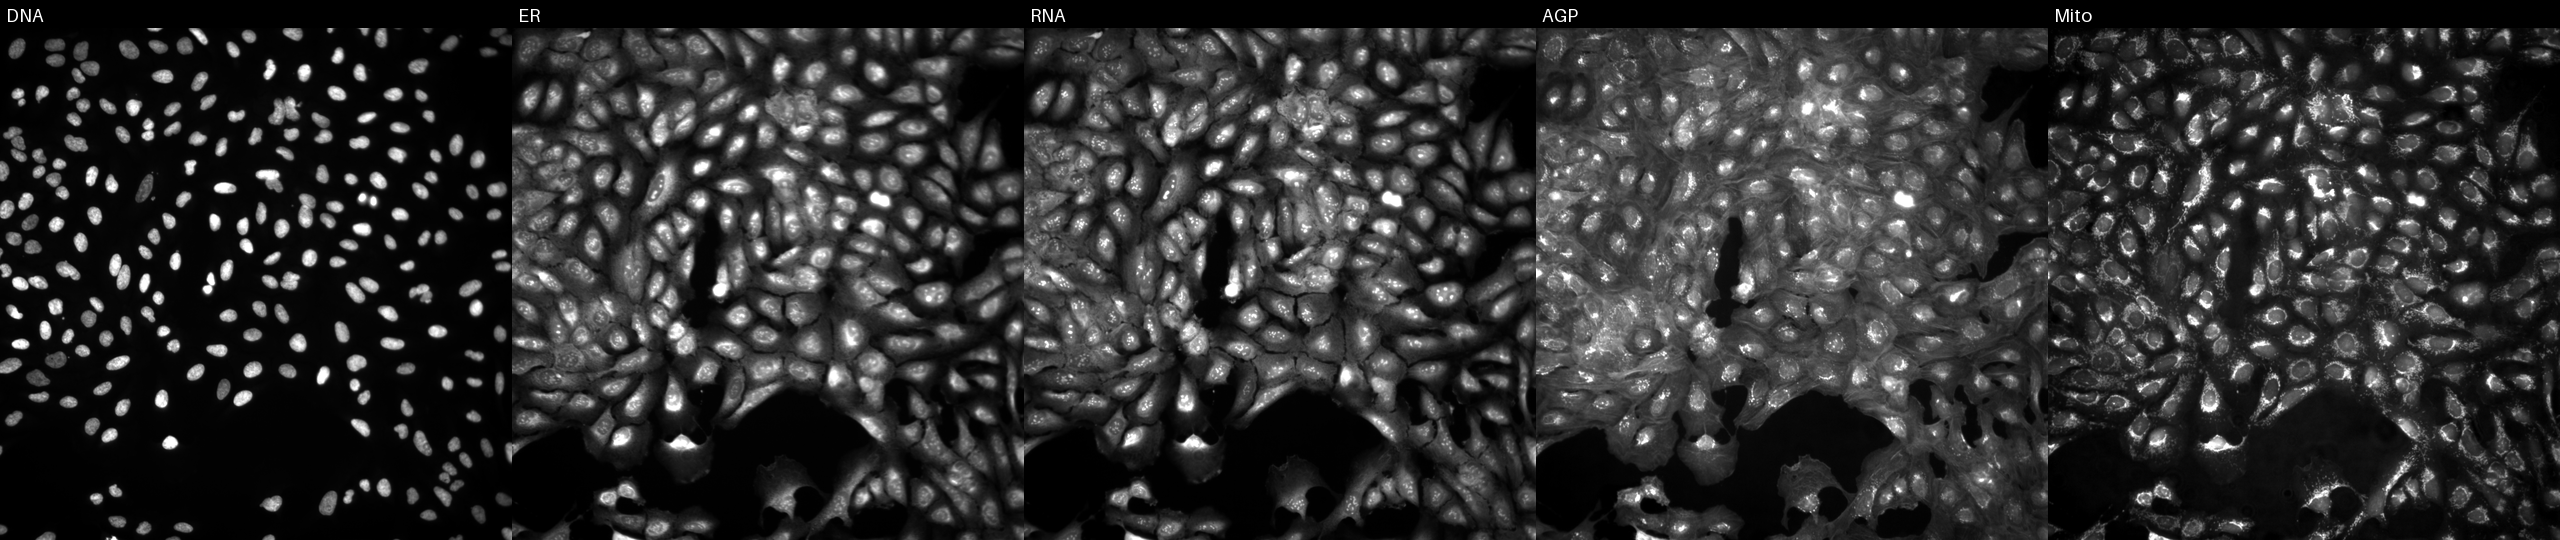
U2OS cells, Cell Painting assay, untreated (empty-well control) (JUMP id JCP2022_999999). The five panels, left to right, show Hoechst 33342, concanavalin A, SYTO 14, phalloidin and WGA, MitoTracker. Each panel is percentile-stretched 16-bit fluorescence.